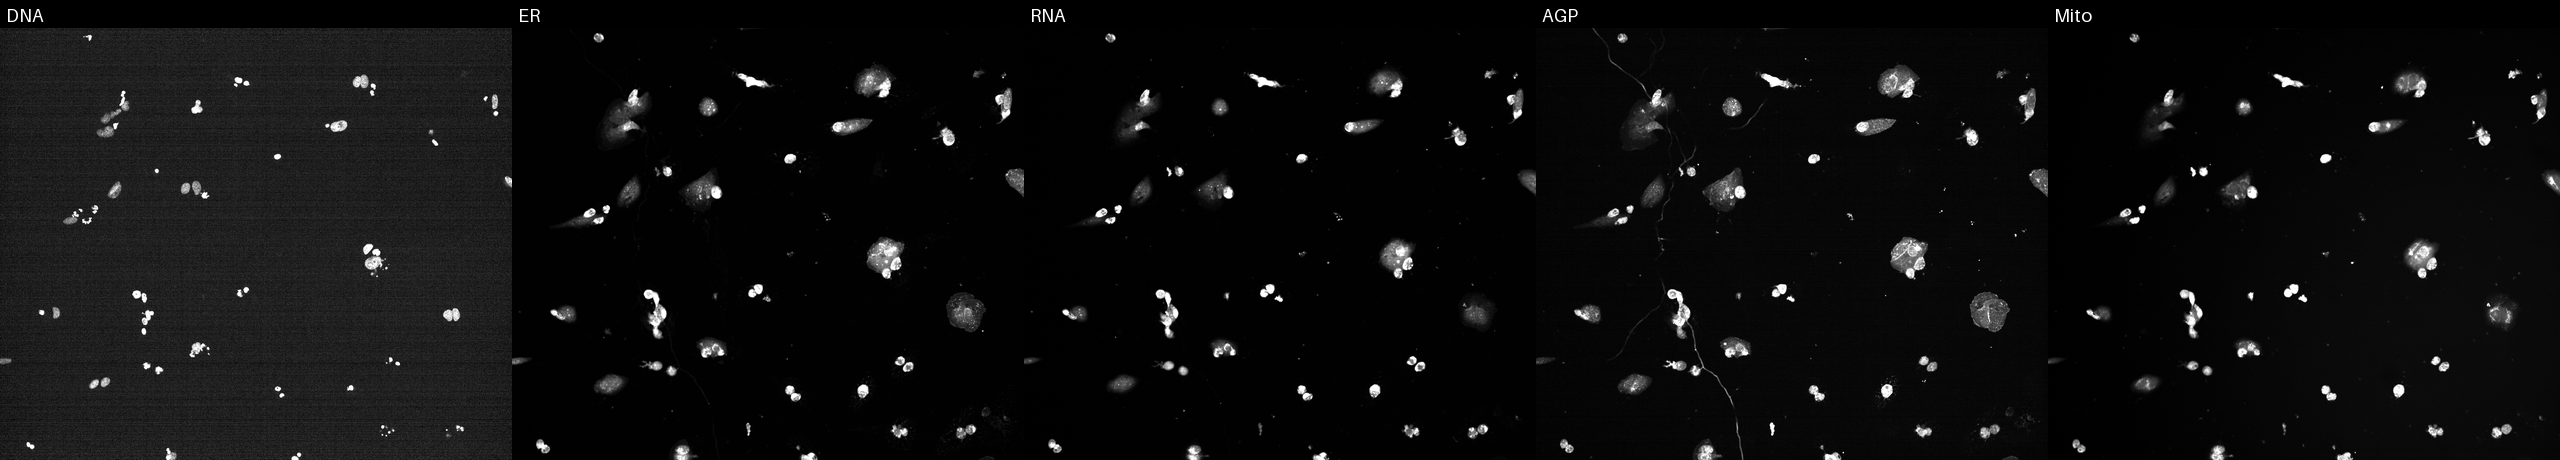
Panels show, left to right, DNA (nuclei); ER (endoplasmic reticulum); RNA (nucleoli and cytoplasmic RNA); AGP (actin cytoskeleton, Golgi, and plasma membrane); Mito (mitochondria). U2OS osteosarcoma cells exposed to a small-molecule compound (InChIKey WSMQUUGTQYPVPD-UHFFFAOYSA-N). Cell Painting assay, JUMP-CP dataset. Source 7, plate CP1-SC1-25, well O23.